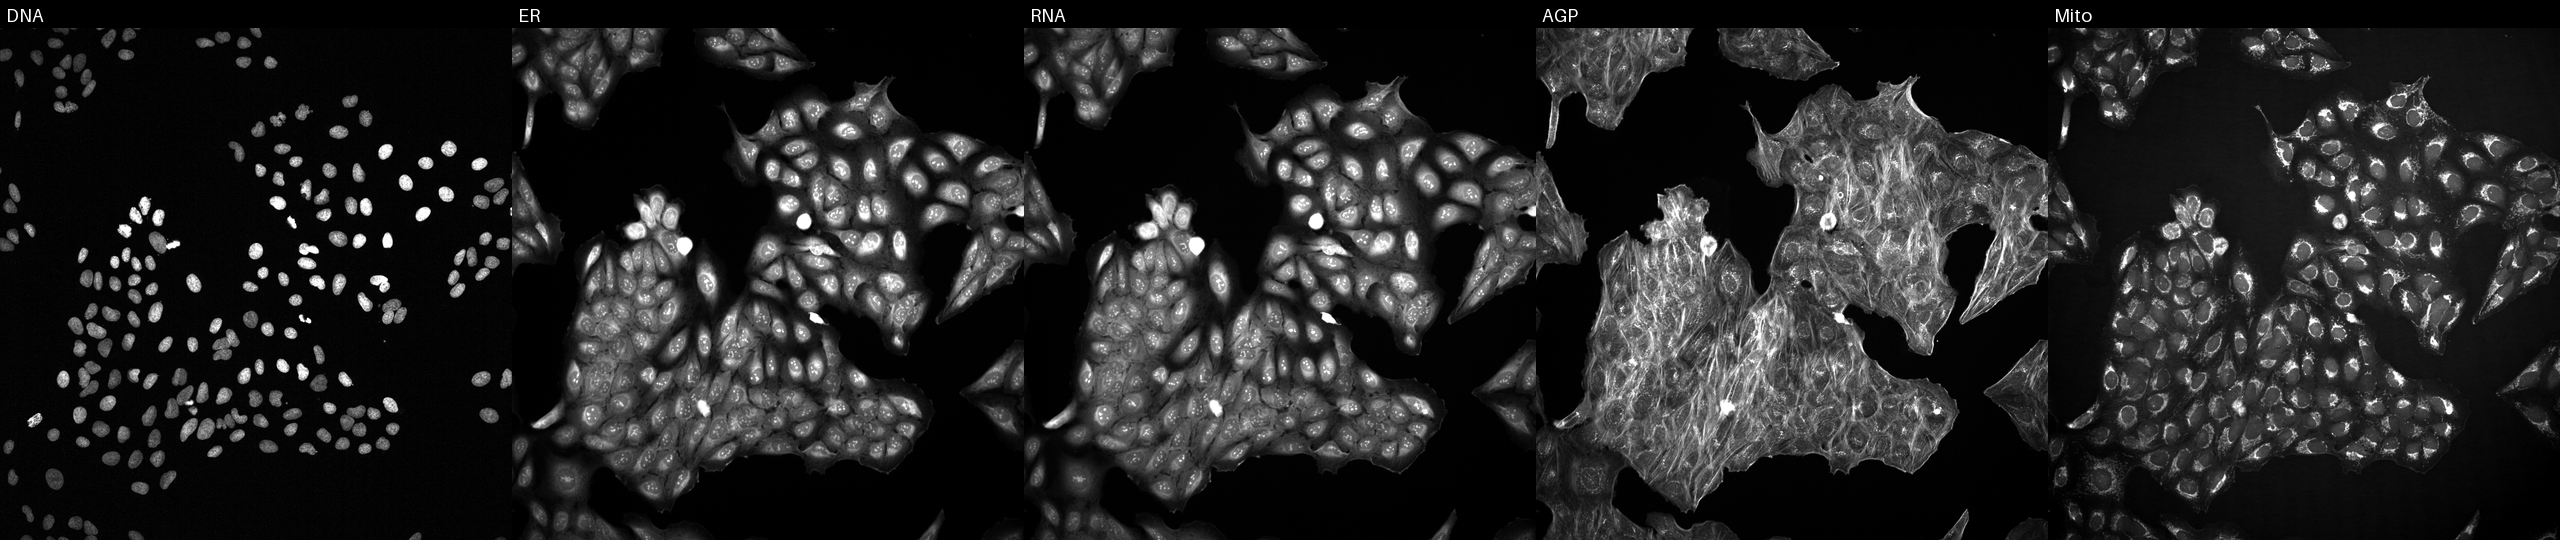
U2OS cells, Cell Painting assay, with an unidentified perturbation (not annotated in JUMP metadata). Channels (left→right): Hoechst 33342, concanavalin A, SYTO 14, phalloidin and WGA, MitoTracker. Each panel is percentile-stretched 16-bit fluorescence. Source 2, plate 1053601763, well B21.